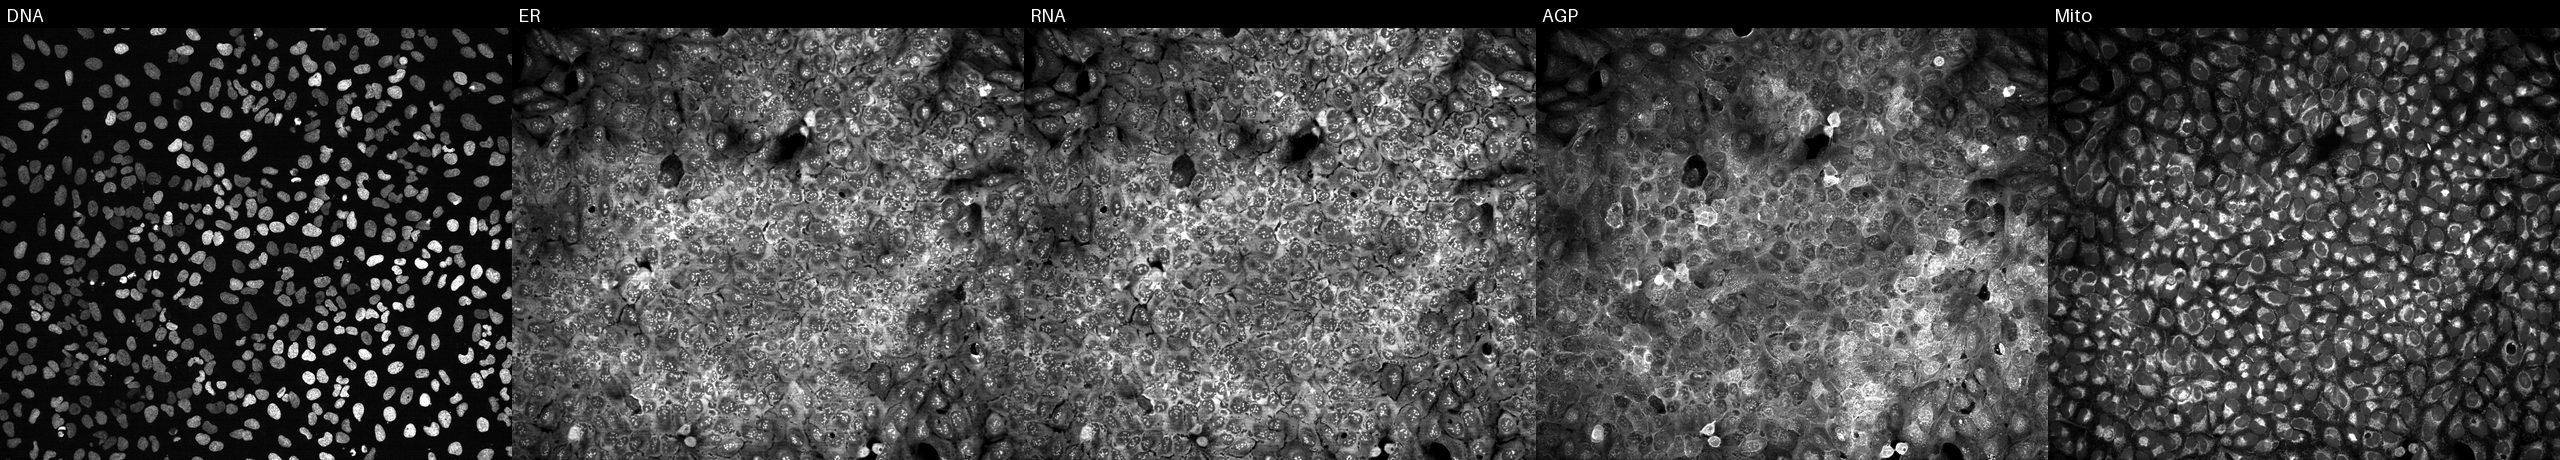
Five-channel Cell Painting image of U2OS cells following CRISPR knockout of SULT1C4 (JUMP id JCP2022_806879). From left to right: DNA (nuclei); ER (endoplasmic reticulum); RNA (nucleoli and cytoplasmic RNA); AGP (actin cytoskeleton, Golgi, and plasma membrane); Mito (mitochondria).